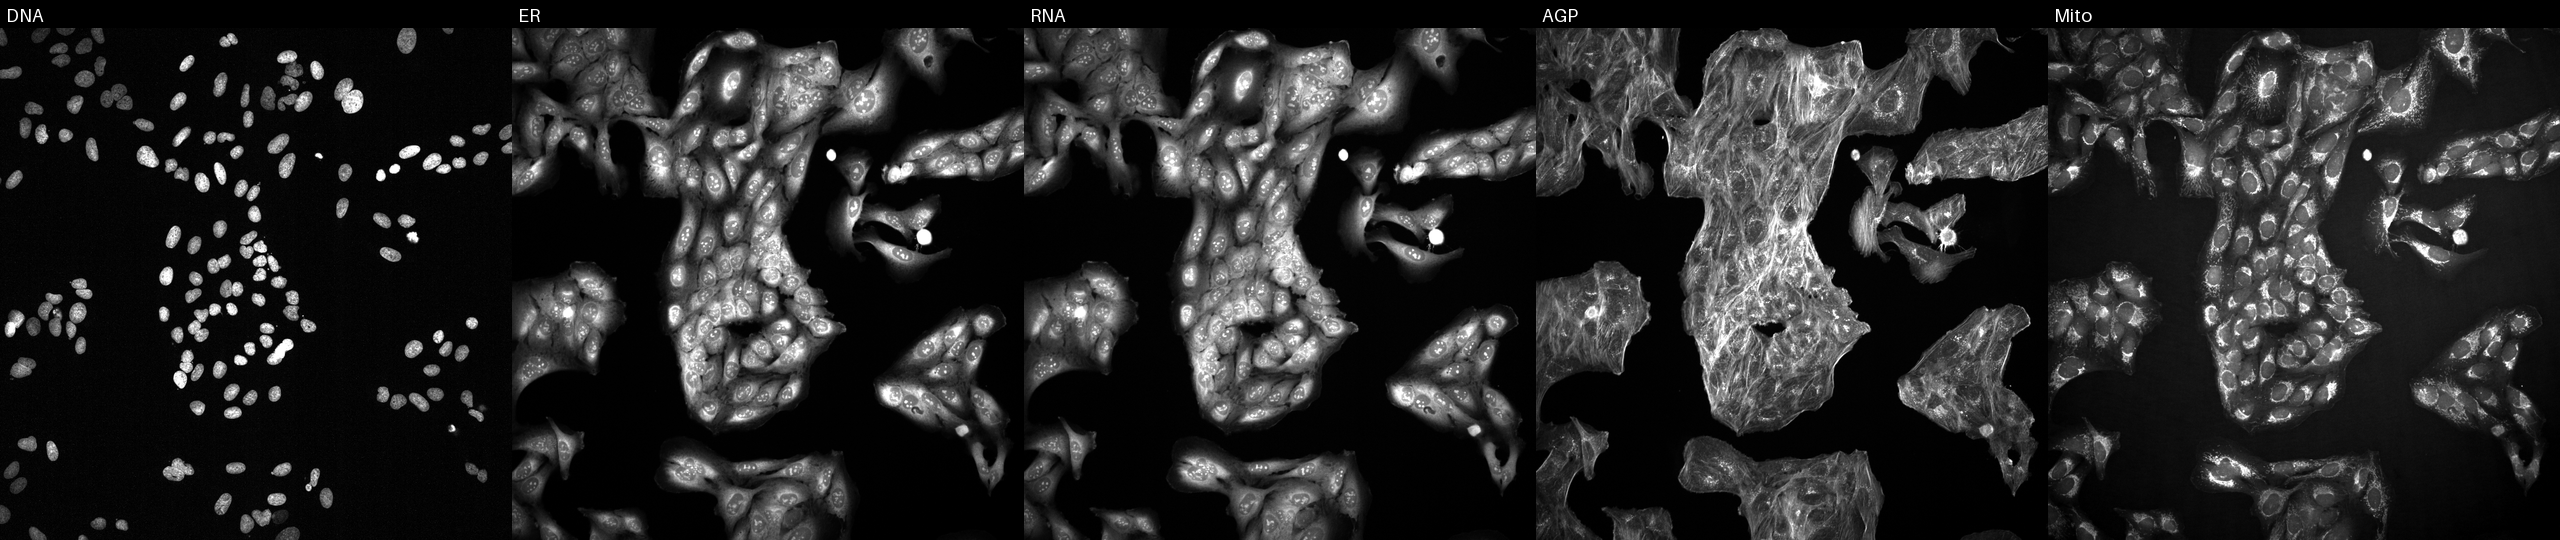
From left to right: Hoechst 33342, concanavalin A, SYTO 14, phalloidin and WGA, MitoTracker. U2OS osteosarcoma cells treated with a small-molecule compound. Cell Painting assay, JUMP-CP dataset.